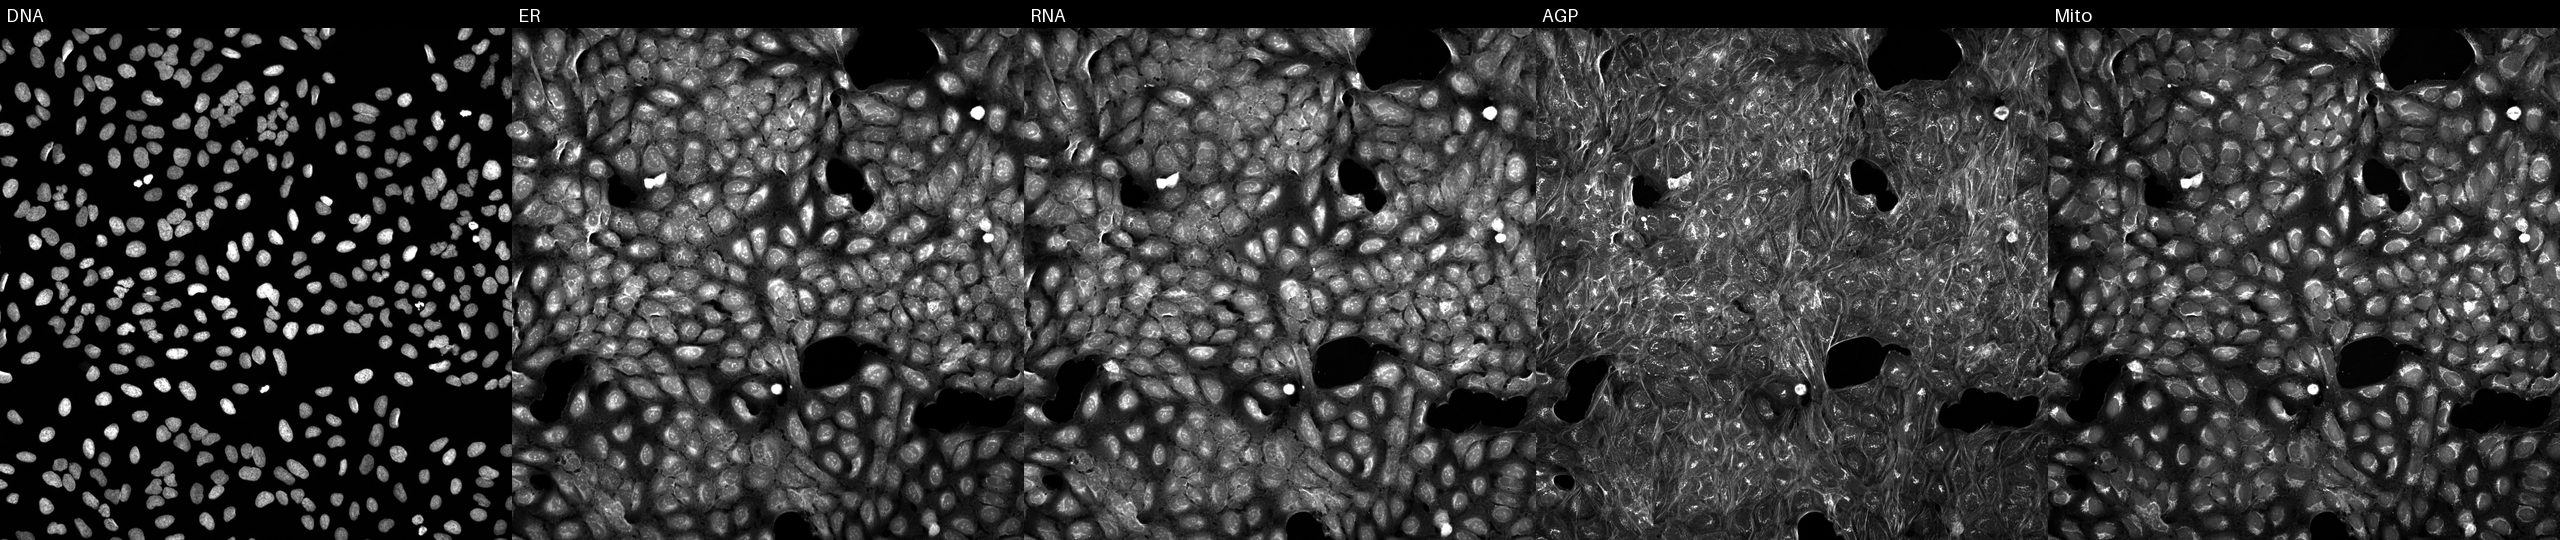
This image strip shows the five Cell Painting channels for a single field of U2OS cells exposed to a small-molecule compound. The five panels, left to right, show DNA (nuclei); ER (endoplasmic reticulum); RNA (nucleoli and cytoplasmic RNA); AGP (actin cytoskeleton, Golgi, and plasma membrane); Mito (mitochondria).